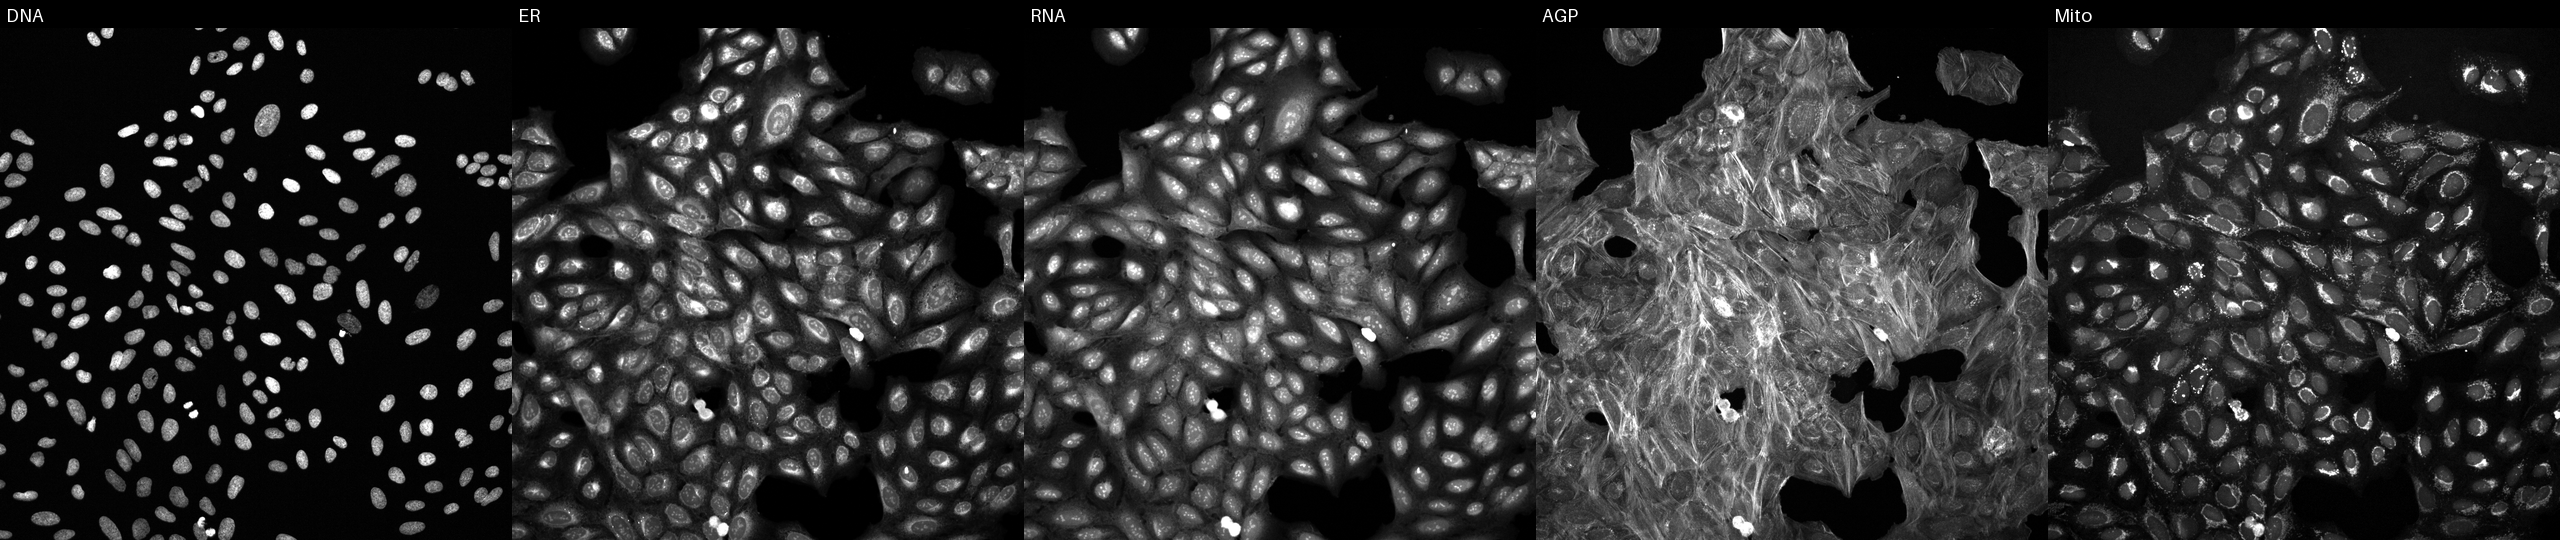
This image strip shows the five Cell Painting channels for a single field of U2OS cells exposed to a small-molecule compound (InChIKey LXPOOABILRRUAF-UHFFFAOYSA-N) (JUMP id JCP2022_052370). From left to right: DNA, ER, RNA, AGP, and Mito.